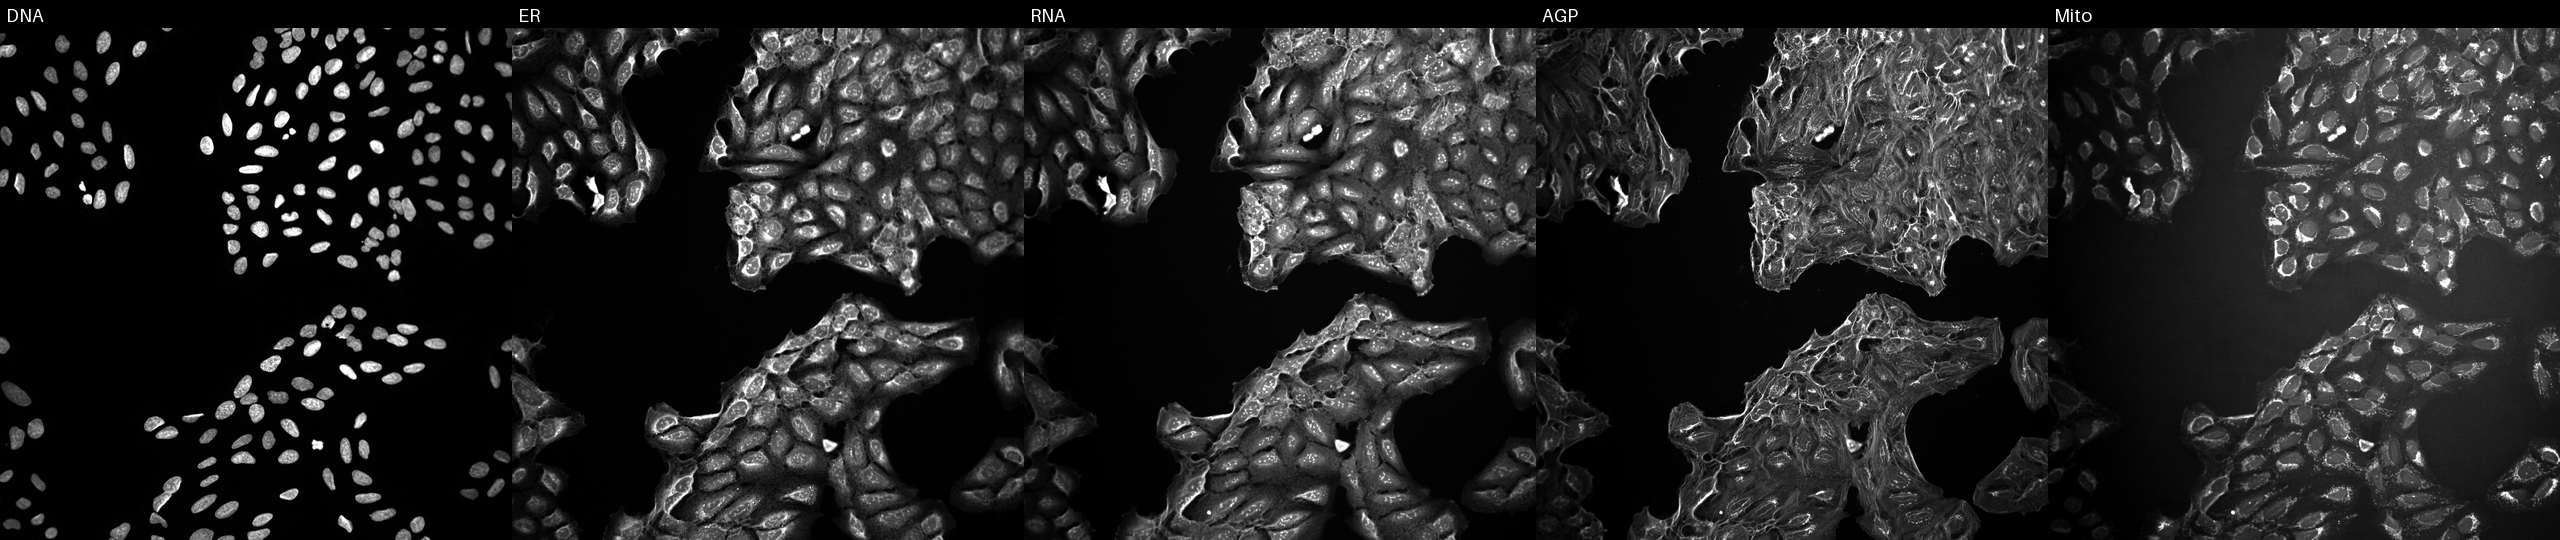
U2OS cells, Cell Painting assay, exposed to a small-molecule compound. Panels show, left to right, DNA, ER, RNA, AGP, and Mito. Each panel is percentile-stretched 16-bit fluorescence. Source 10, plate Dest210531-152324, well K22.